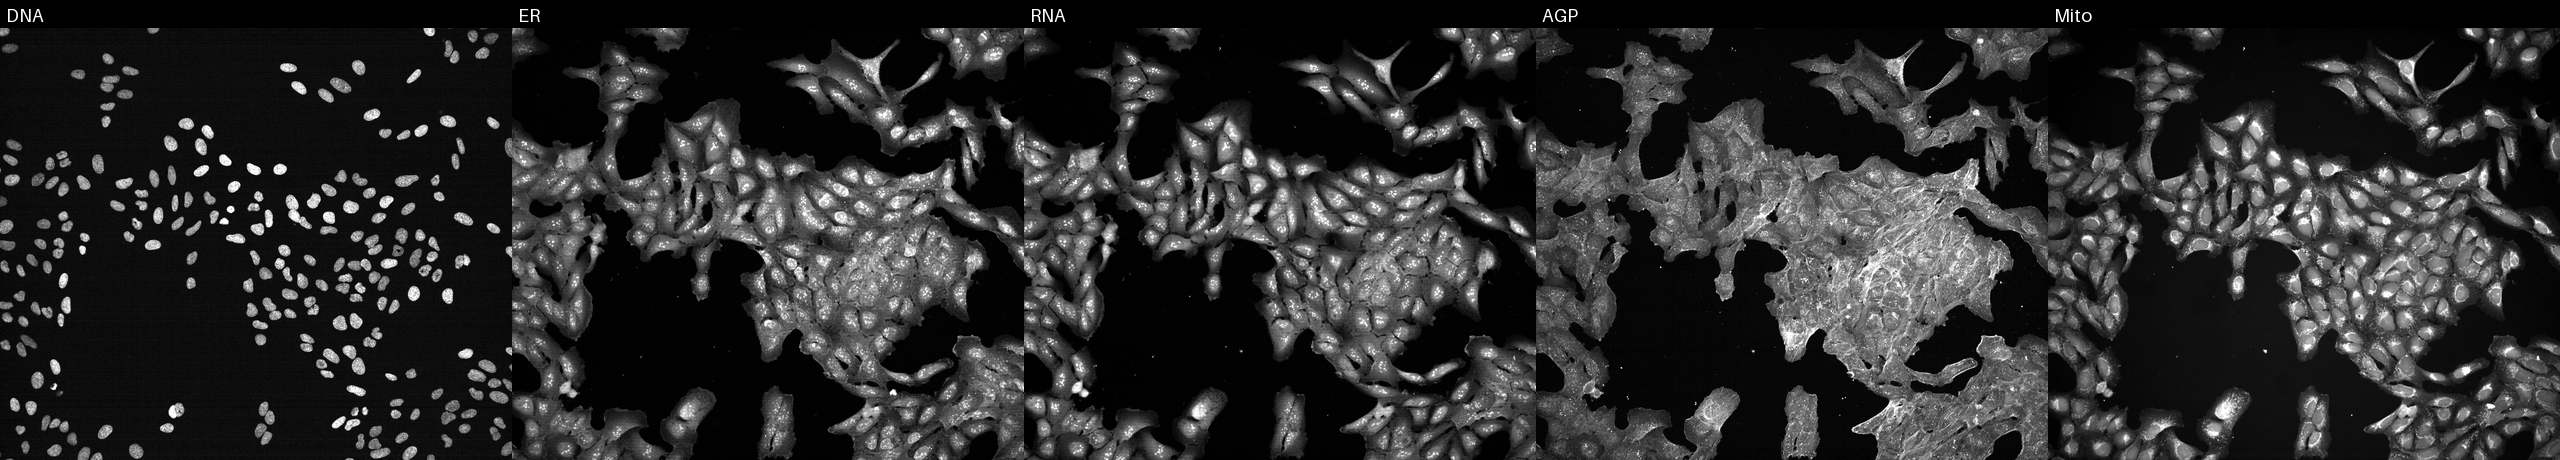
This image strip shows the five Cell Painting channels for a single field of U2OS cells treated with DMSO vehicle only (negative control) (JUMP id JCP2022_033924). The five panels, left to right, show Hoechst 33342, concanavalin A, SYTO 14, phalloidin and WGA, MitoTracker. Source 7, plate CP2-SC1-25, well K14.